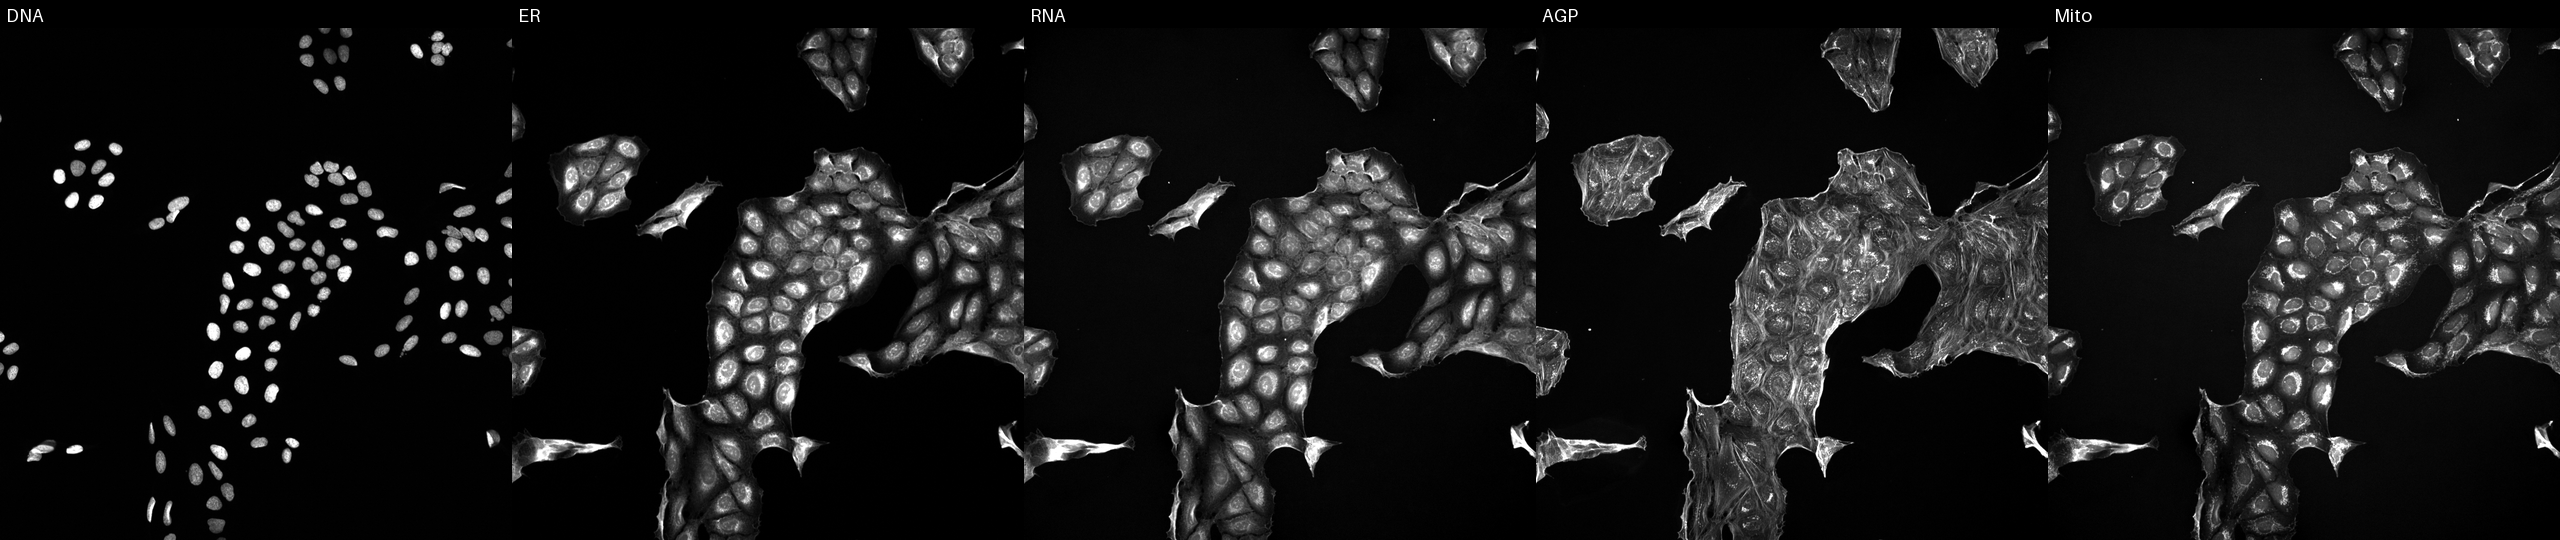
U2OS cells, Cell Painting assay, perturbed with a small-molecule compound (InChIKey KBPLFHHGFOOTCA-UHFFFAOYSA-N) (JUMP id JCP2022_043547). Panels show, left to right, Hoechst 33342, concanavalin A, SYTO 14, phalloidin and WGA, MitoTracker. Each panel is percentile-stretched 16-bit fluorescence.